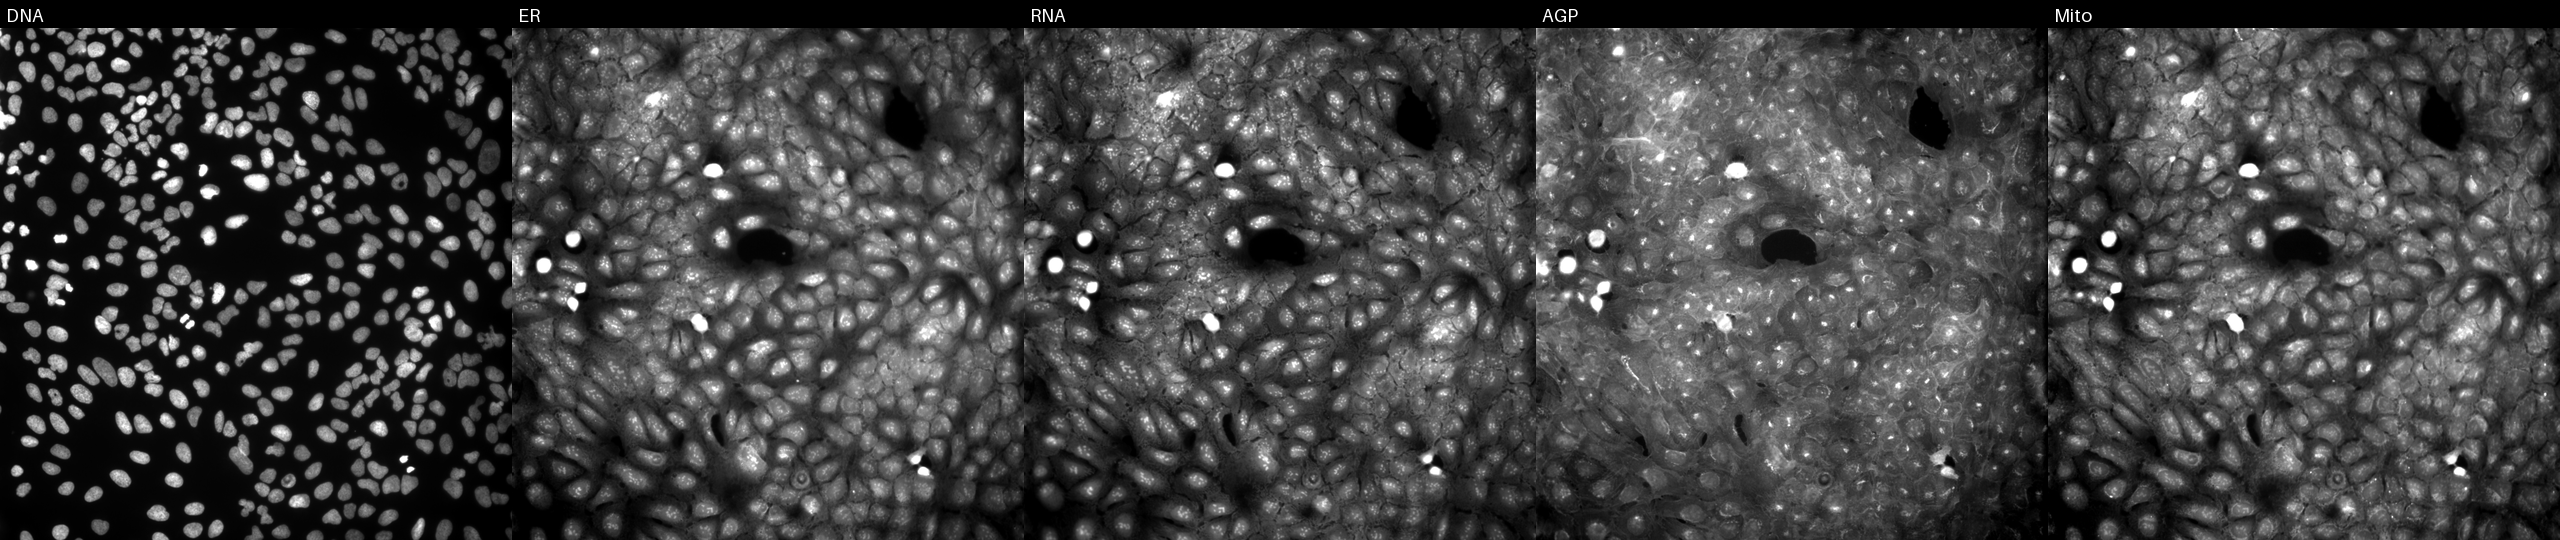
Channels (left→right): DNA (nuclei); ER (endoplasmic reticulum); RNA (nucleoli and cytoplasmic RNA); AGP (actin cytoskeleton, Golgi, and plasma membrane); Mito (mitochondria). U2OS osteosarcoma cells treated with a small-molecule compound (InChIKey XOKPVAFBMLWNSV-UHFFFAOYSA-N) (JUMP id JCP2022_104967). Cell Painting assay, JUMP-CP dataset.